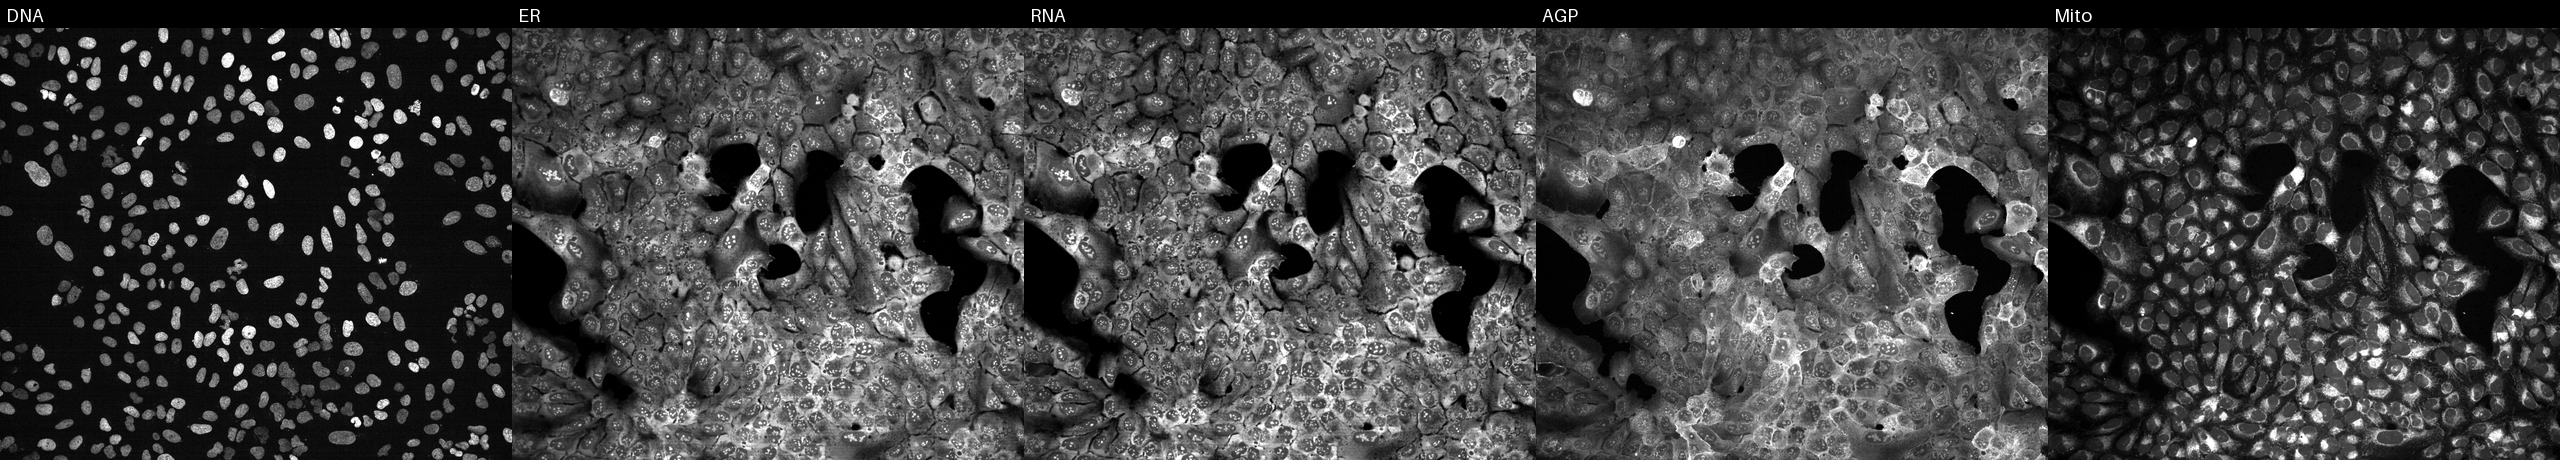
JUMP Cell Painting — CRISPR plate. U2OS cells with GALNT14 knocked out by CRISPR. Panels show, left to right, DNA, ER, RNA, AGP, and Mito.